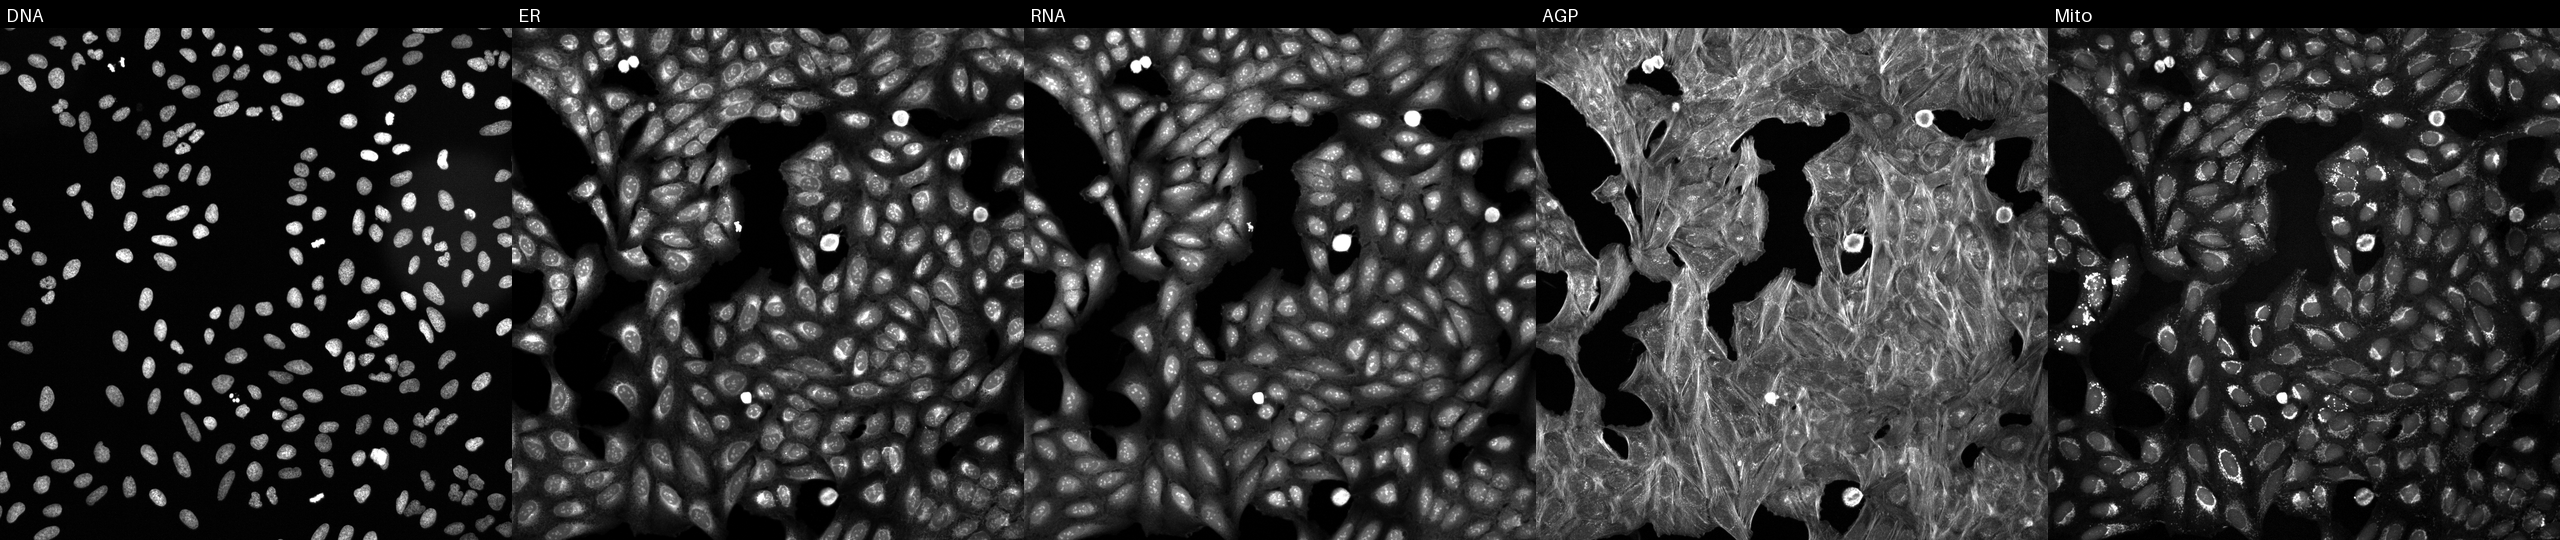
U2OS cells, Cell Painting assay, exposed to a small-molecule compound (InChIKey SZBGQDXLNMELTB-UHFFFAOYSA-N). Panels show, left to right, Hoechst 33342, concanavalin A, SYTO 14, phalloidin and WGA, MitoTracker. Each panel is percentile-stretched 16-bit fluorescence.